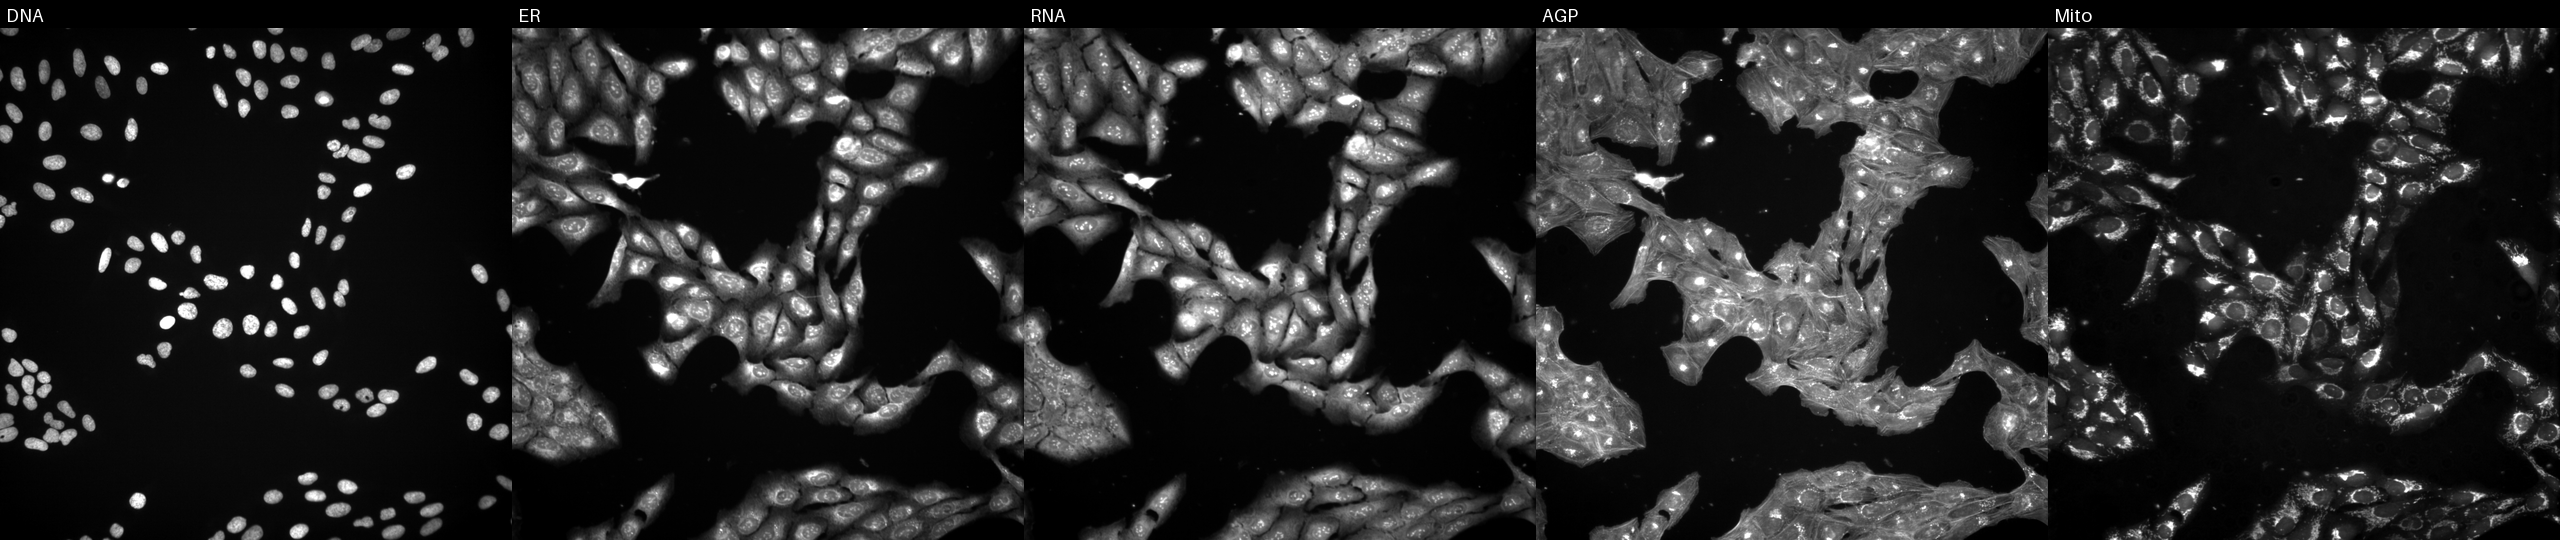
JUMP Cell Painting — COMPOUND plate. U2OS cells exposed to a small-molecule compound (InChIKey XBBIEKJBXXCIMW-UHFFFAOYSA-N) [SMILES: Cc1ccccc1NC(=O)COC(=O)CNC(=O)c1sc2ccccc2c1Cl] (JUMP id JCP2022_102504). From left to right: DNA (nuclei); ER (endoplasmic reticulum); RNA (nucleoli and cytoplasmic RNA); AGP (actin cytoskeleton, Golgi, and plasma membrane); Mito (mitochondria).